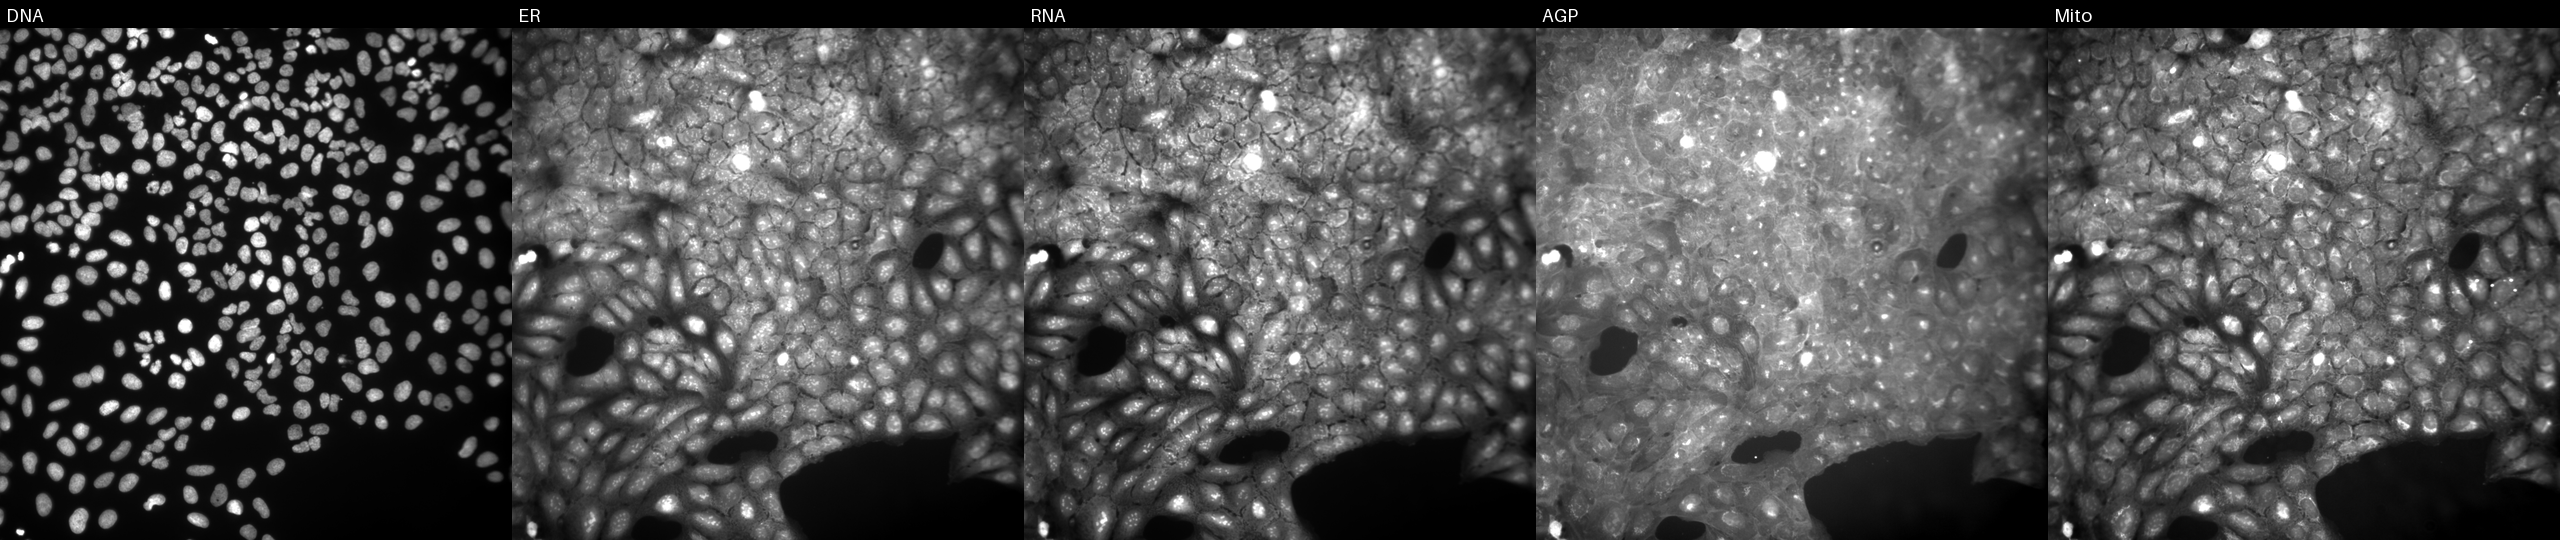
Five-channel Cell Painting image of U2OS cells treated with DMSO vehicle only (negative control). The five panels, left to right, show DNA, ER, RNA, AGP, and Mito. Source 9, plate GR00003382, well P47.